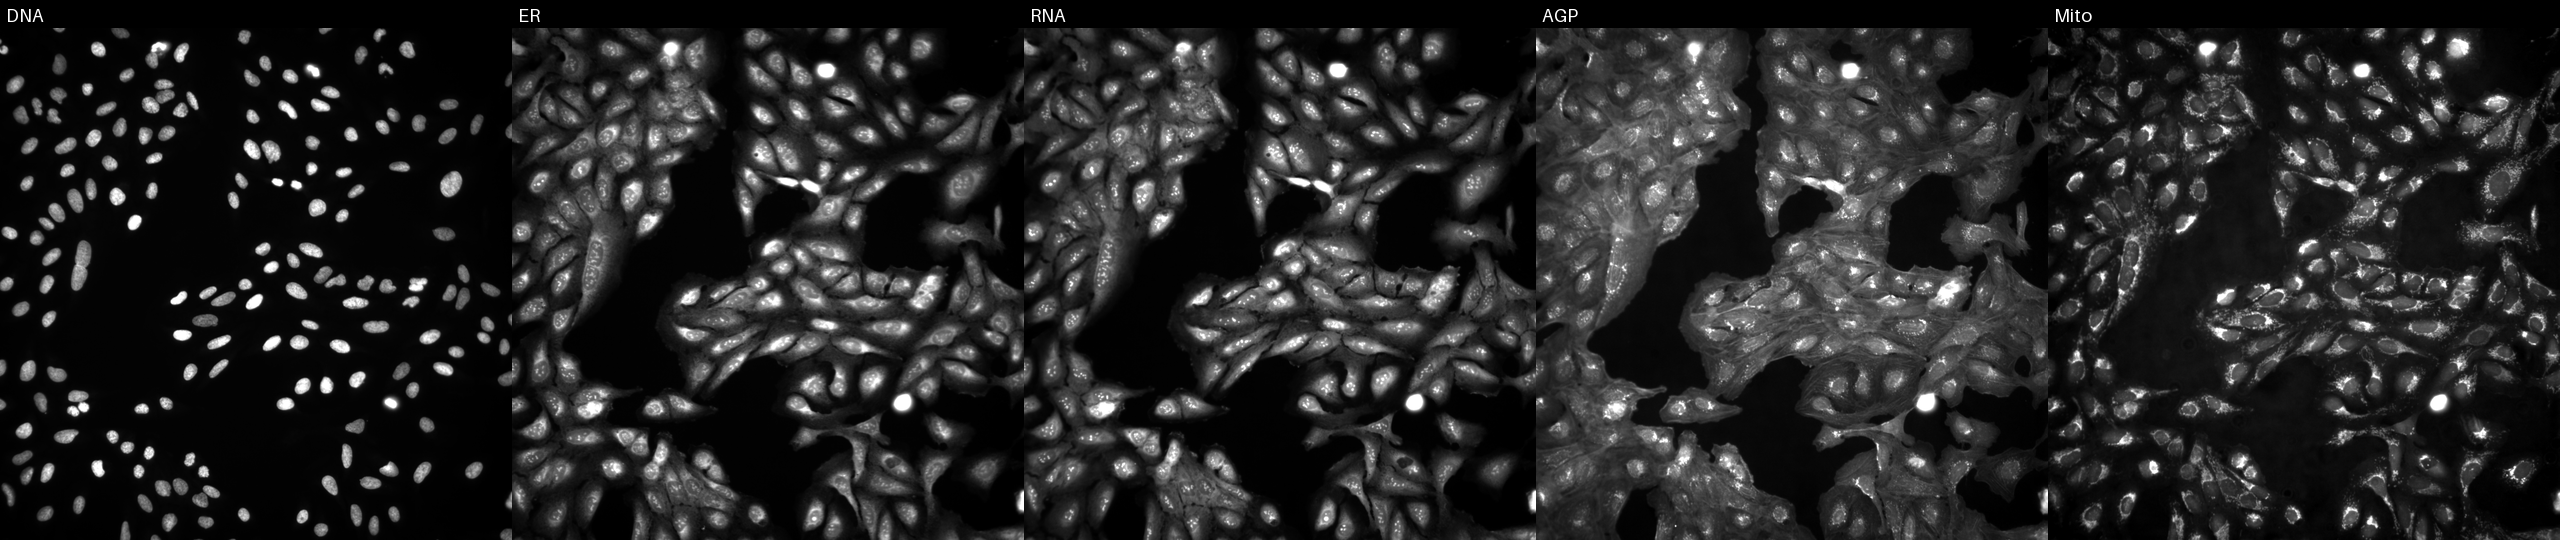
This image strip shows the five Cell Painting channels for a single field of U2OS cells untreated (empty-well control). From left to right: Hoechst 33342, concanavalin A, SYTO 14, phalloidin and WGA, MitoTracker.